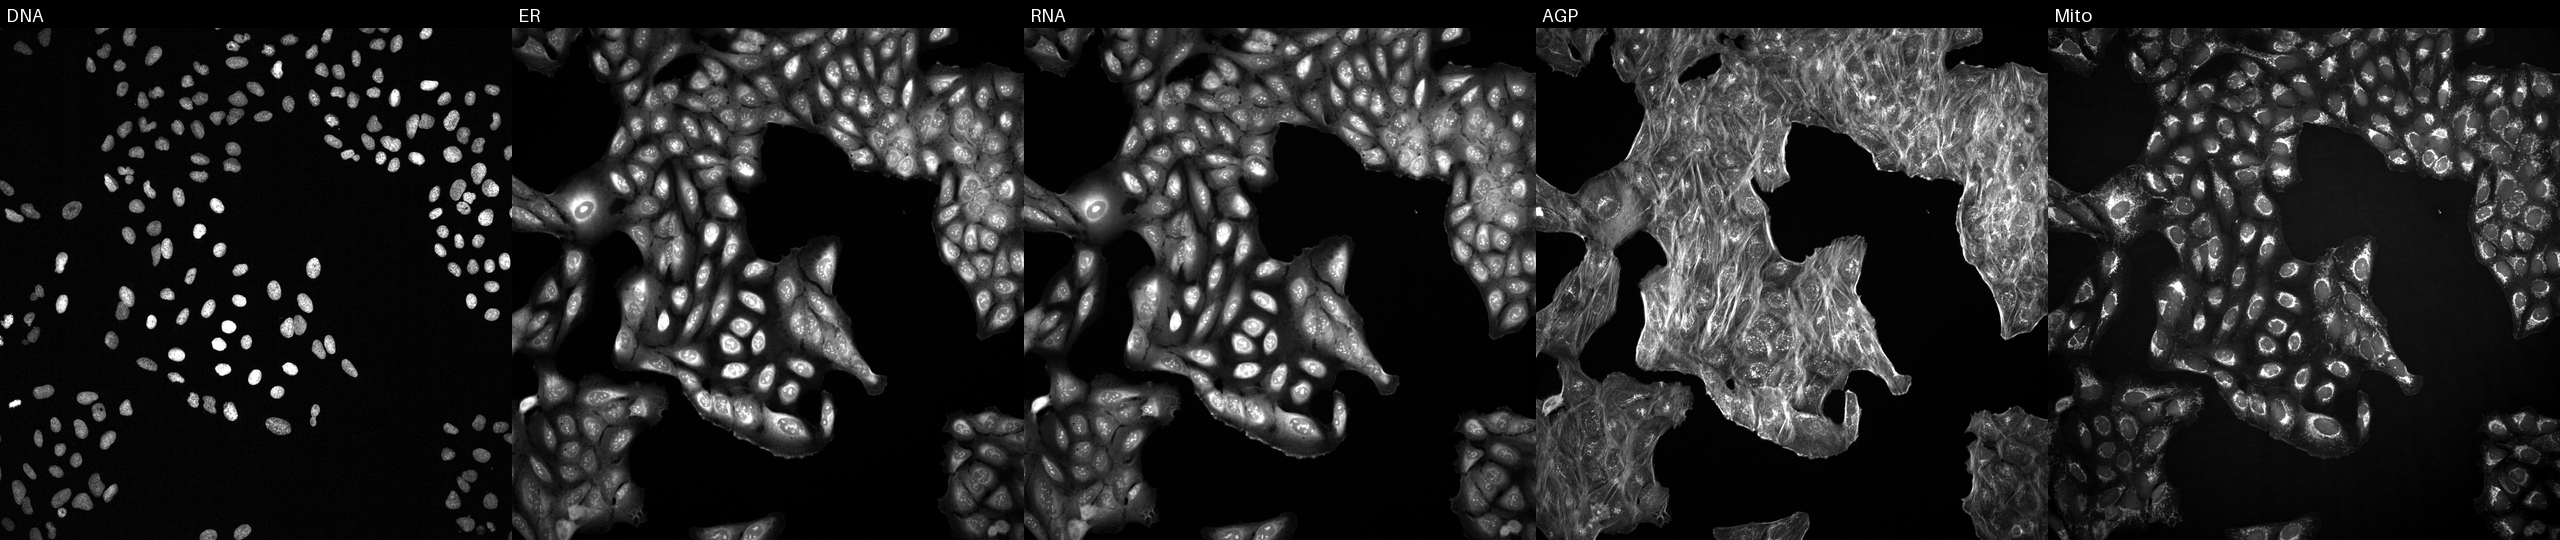
JUMP Cell Painting — COMPOUND plate. U2OS cells with an unidentified perturbation (not annotated in JUMP metadata). The five panels, left to right, show Hoechst 33342, concanavalin A, SYTO 14, phalloidin and WGA, MitoTracker. Source 2, plate 1053601756, well L13.